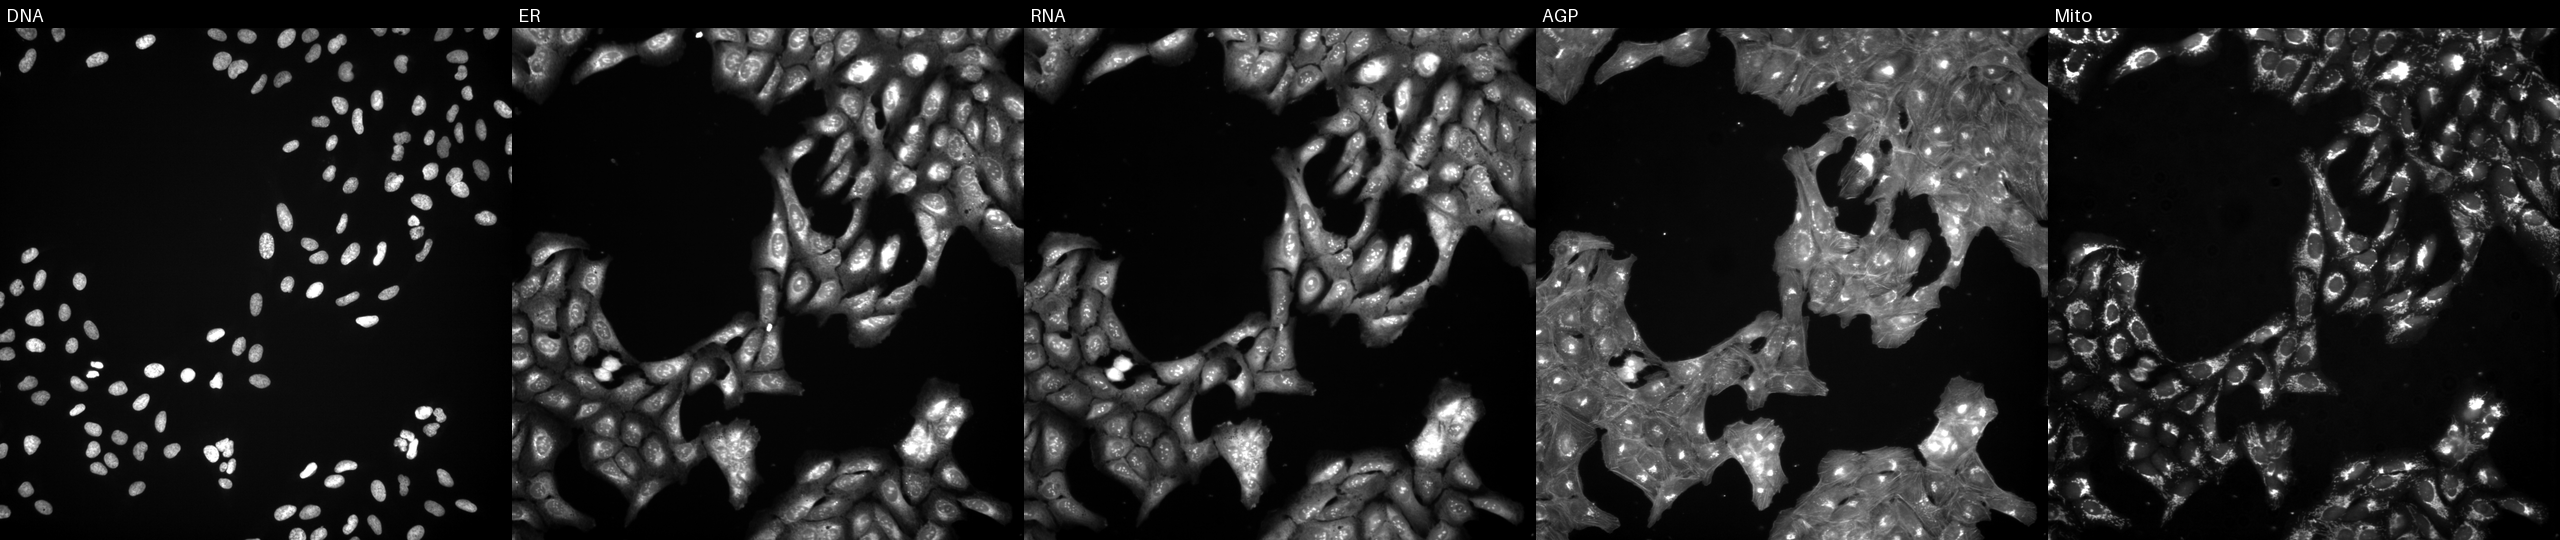
Five-channel Cell Painting image of U2OS cells treated with a small-molecule compound. Panels show, left to right, DNA (nuclei); ER (endoplasmic reticulum); RNA (nucleoli and cytoplasmic RNA); AGP (actin cytoskeleton, Golgi, and plasma membrane); Mito (mitochondria).